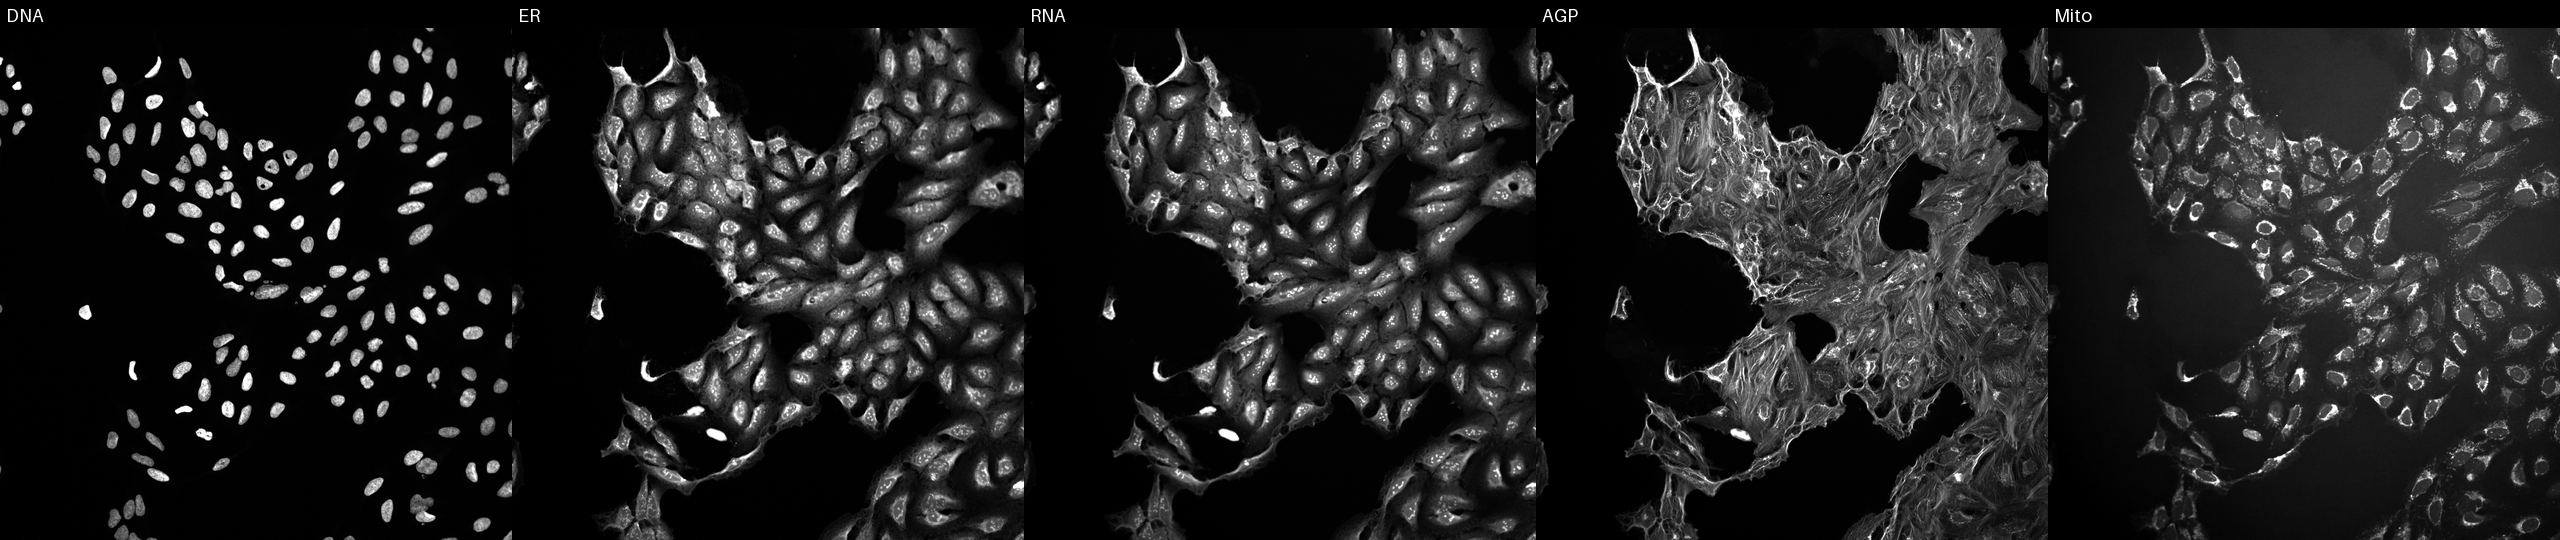
The five panels, left to right, show DNA, ER, RNA, AGP, and Mito. U2OS osteosarcoma cells treated with a small-molecule compound (InChIKey HCRKCZRJWPKOAR-UHFFFAOYSA-N). Cell Painting assay, JUMP-CP dataset.